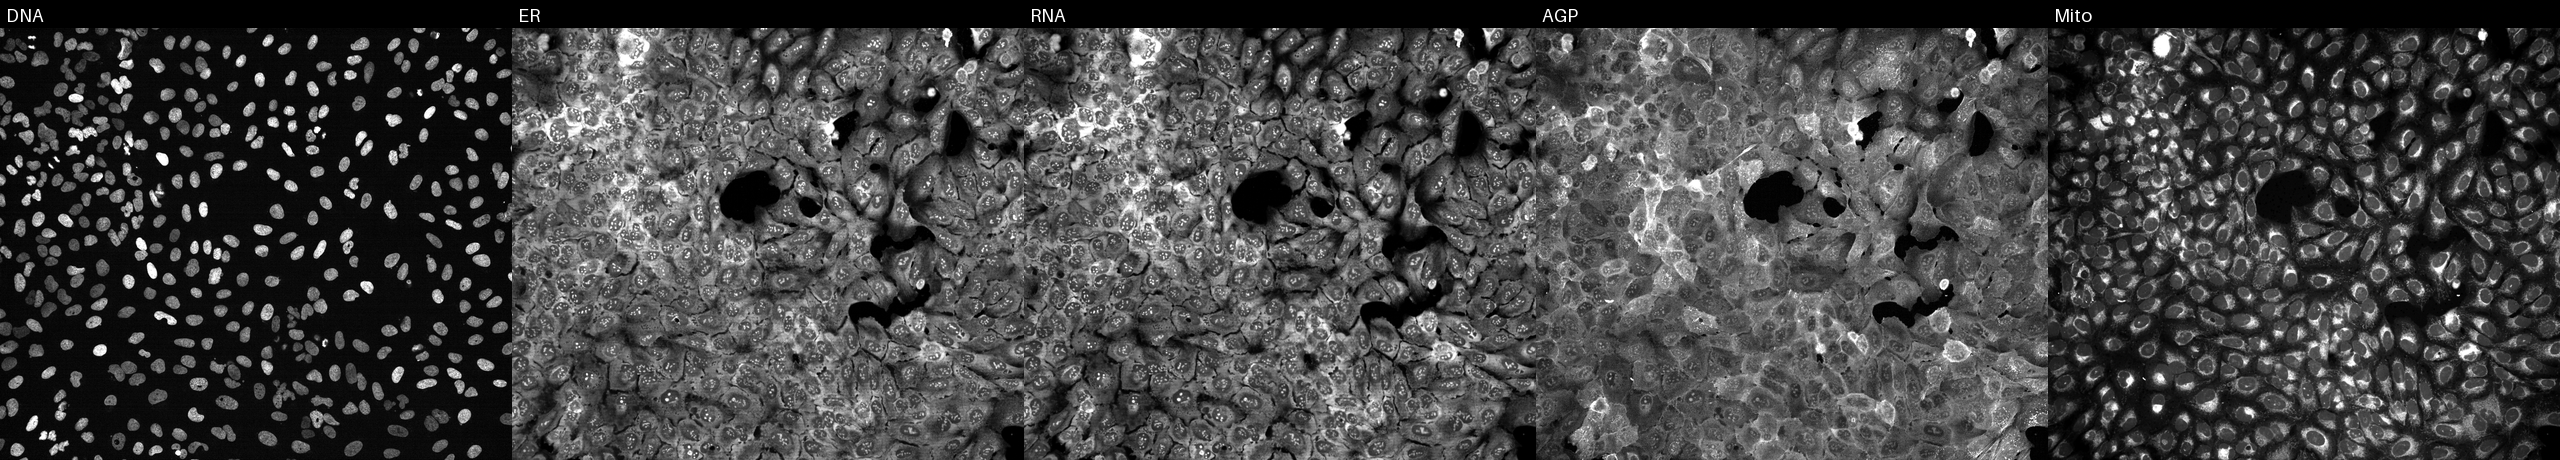
High-content fluorescence microscopy (Cell Painting). Cell line: U2OS. Perturbation: following CRISPR knockout of NCR1 (JUMP id JCP2022_804458). Channels (left→right): Hoechst 33342, concanavalin A, SYTO 14, phalloidin and WGA, MitoTracker.